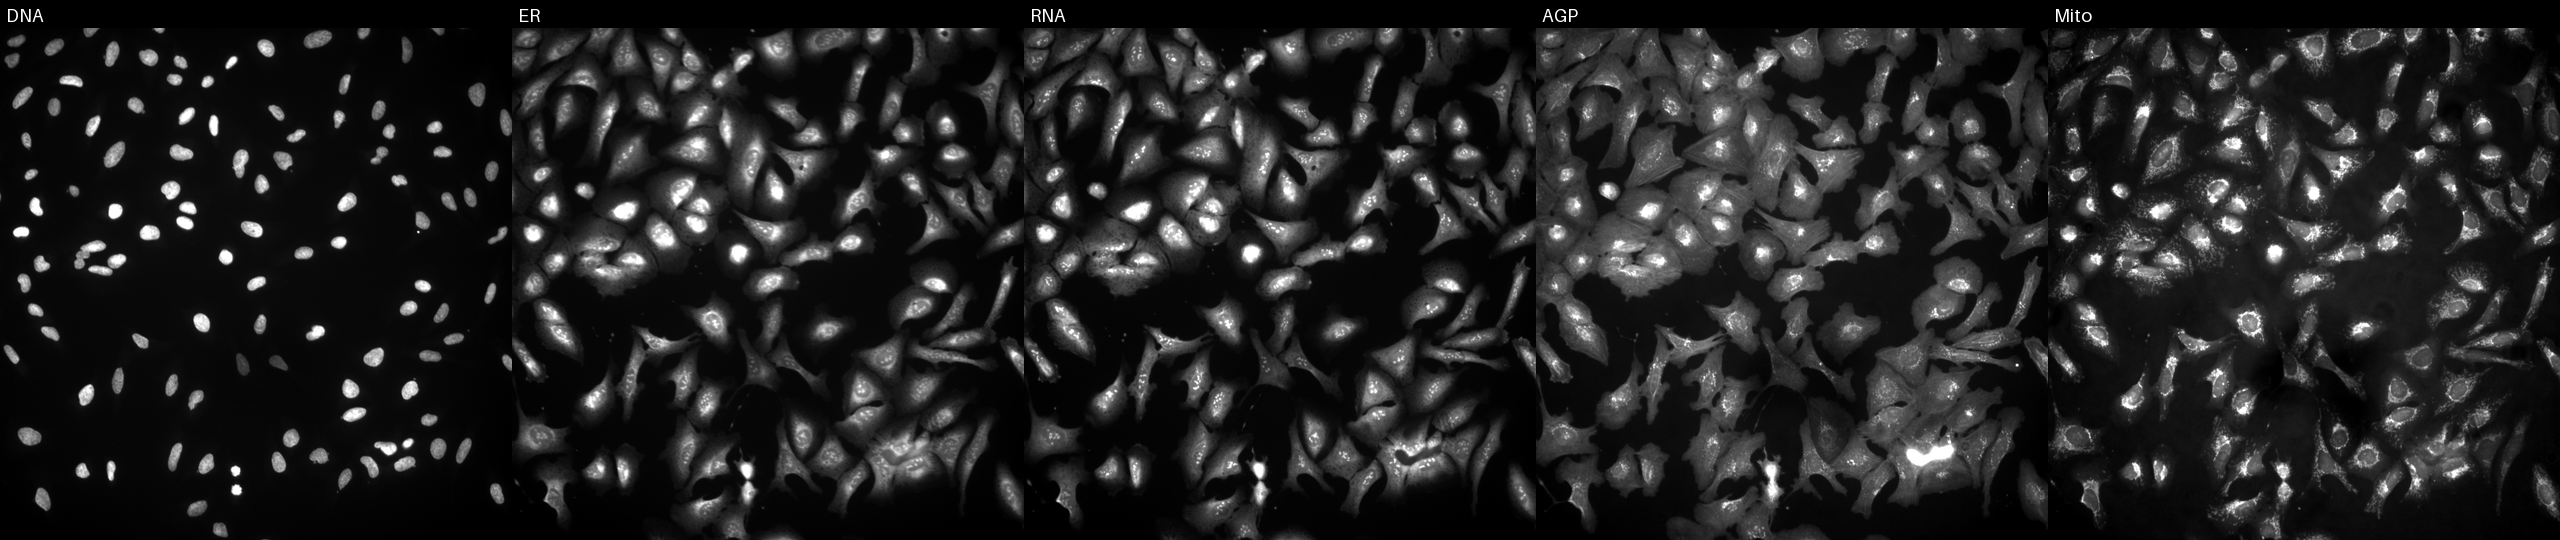
This image strip shows the five Cell Painting channels for a single field of U2OS cells overexpressing WDR77 via ORF transduction (JUMP id JCP2022_911693). From left to right: DNA (nuclei); ER (endoplasmic reticulum); RNA (nucleoli and cytoplasmic RNA); AGP (actin cytoskeleton, Golgi, and plasma membrane); Mito (mitochondria). Source 4, plate BR00124790, well F09.